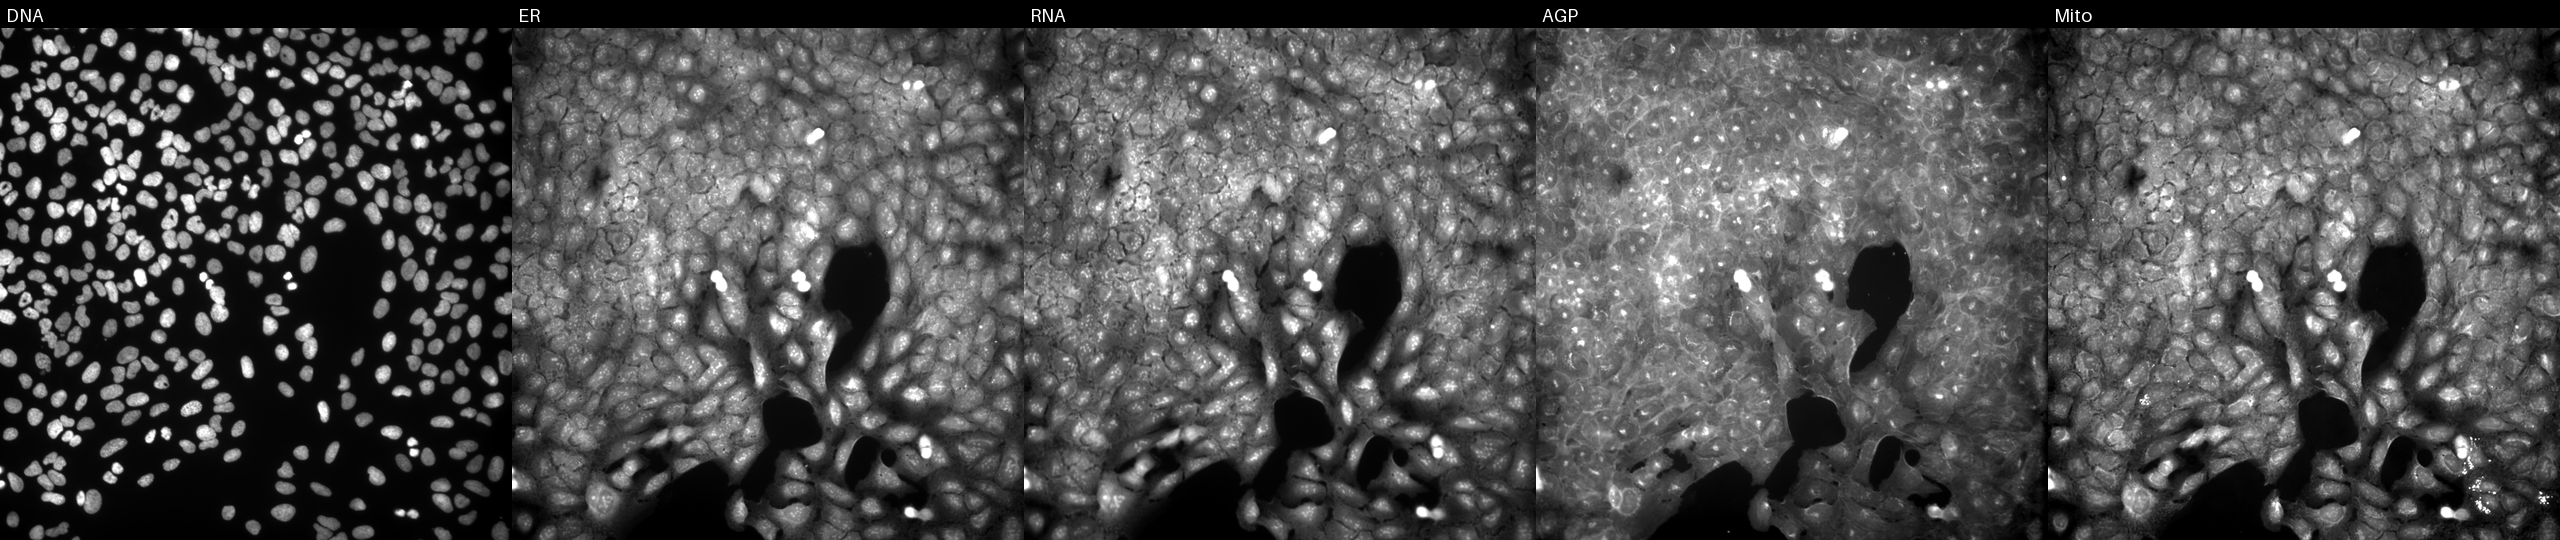
High-content fluorescence microscopy (Cell Painting). Cell line: U2OS. Perturbation: treated with a small-molecule compound (InChIKey FEUHOZRIMZHNTB-UHFFFAOYSA-N) [SMILES: Cc1ccc(C)c(N=c2cc(C)[nH]c3ncnn23)c1] (JUMP id JCP2022_020183). Panels show, left to right, Hoechst 33342, concanavalin A, SYTO 14, phalloidin and WGA, MitoTracker.